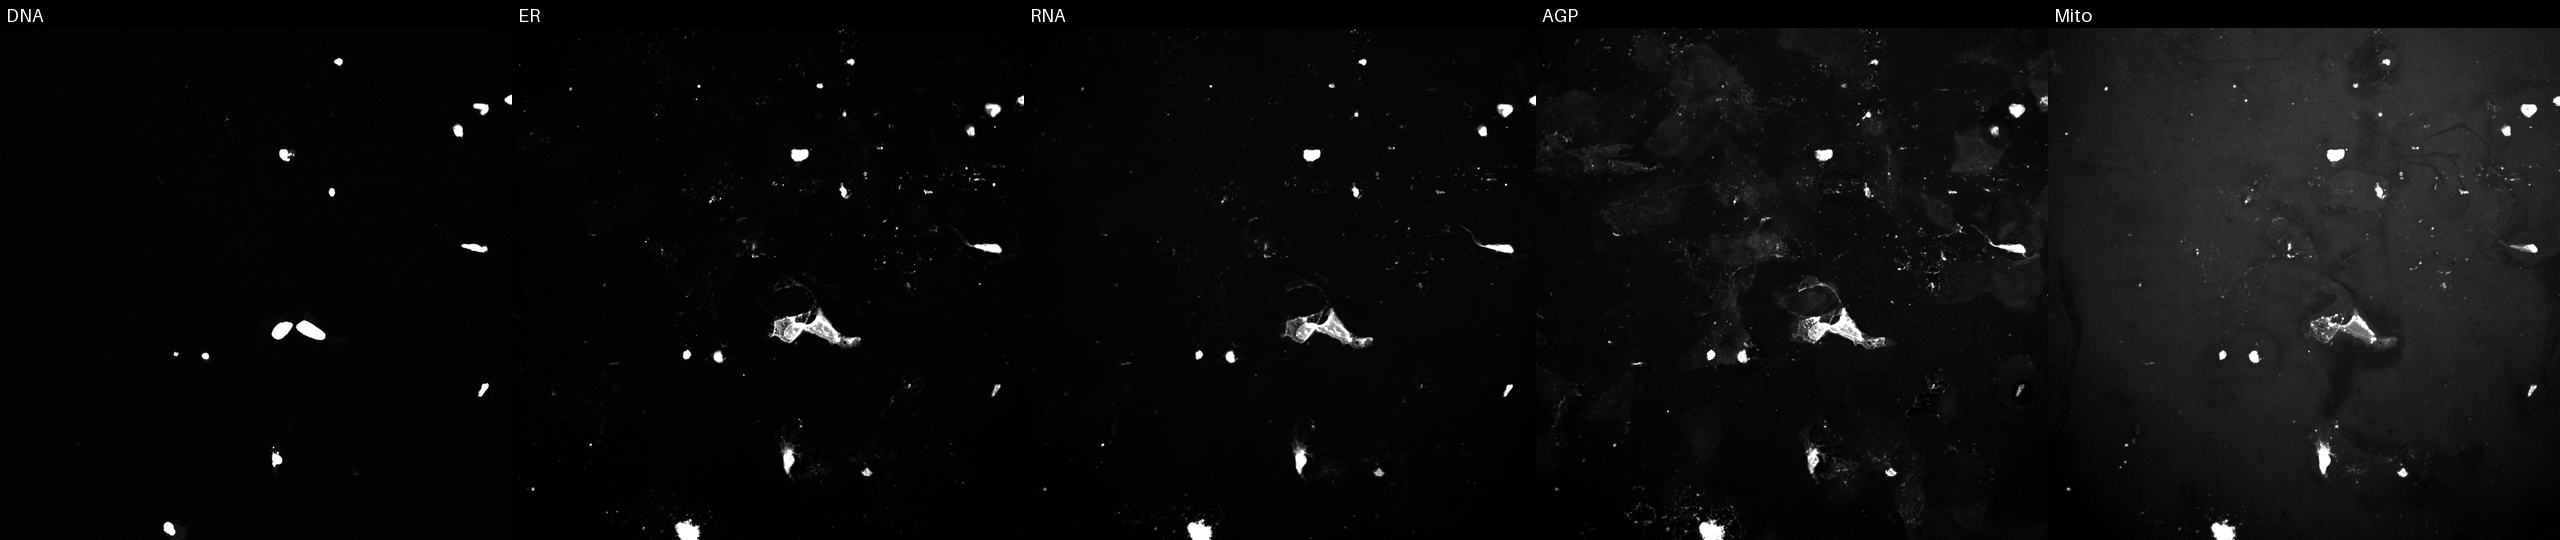
Five-channel Cell Painting image of U2OS cells treated with a small-molecule compound (InChIKey UTBOEBCWXGDOGI-UHFFFAOYSA-N) [SMILES: C=C(NC(=O)C(=C)NC(=O)c1csc(C2=NC3c4csc(n4)C4NC(=O)c5csc(n5)C(C(C)(O)C(C)O)NC(=O)C5CSC(=N5)C(=CC)NC(=O)C(C(C)O)NC(=O)c5csc(n5)C3(CC2)NC(=O)C(C)NC(=O)C(=C)NC(=O)C(C)NC(=O)C(C(C)CC)Nc2ccc3c(c2O)NC(=CC3C(C)O)C(=O)OC4C)n1)C(N)=O] (JUMP id JCP2022_091373). Channels (left→right): DNA (nuclei); ER (endoplasmic reticulum); RNA (nucleoli and cytoplasmic RNA); AGP (actin cytoskeleton, Golgi, and plasma membrane); Mito (mitochondria).